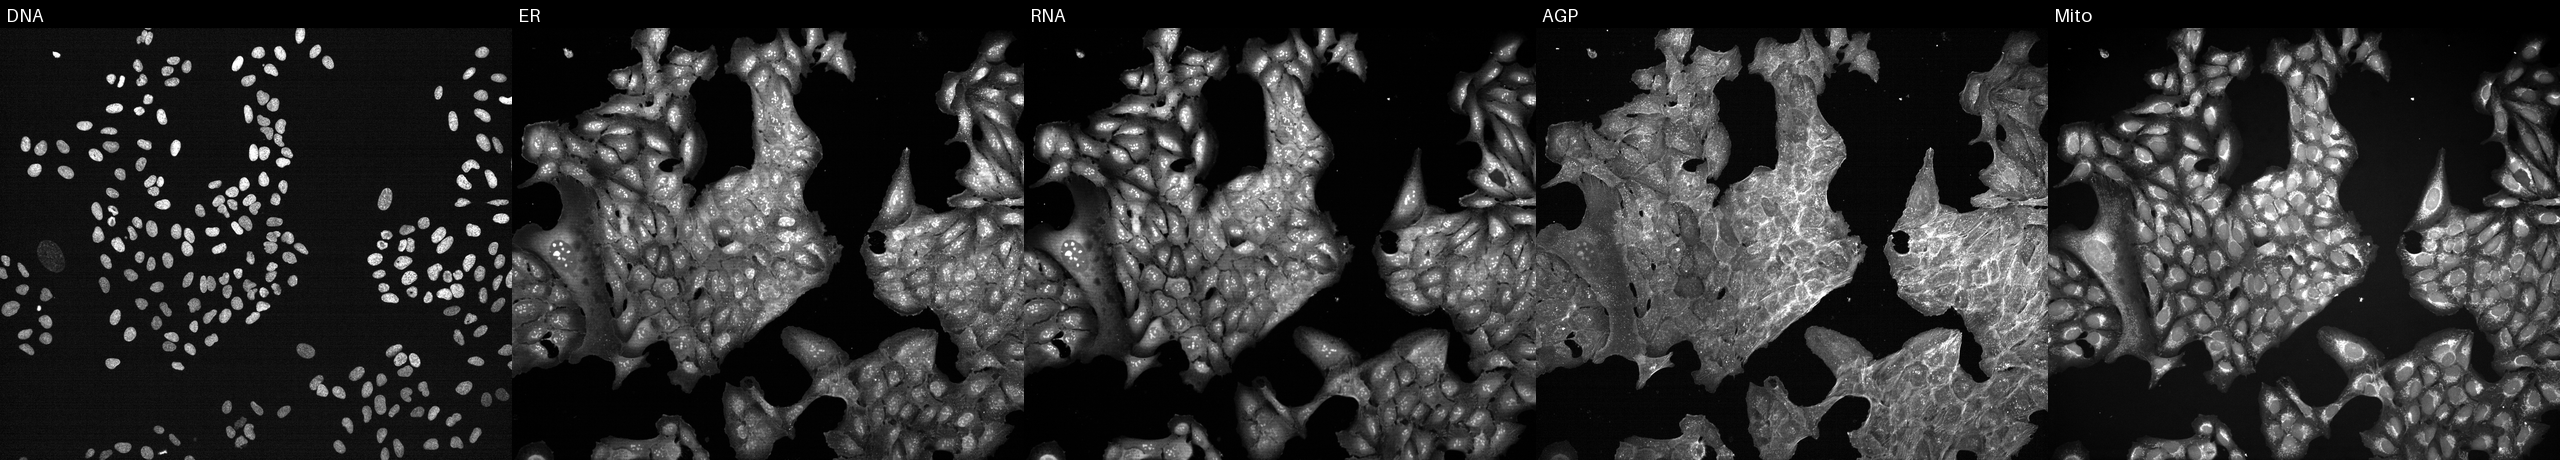
High-content fluorescence microscopy (Cell Painting). Cell line: U2OS. Perturbation: treated with DMSO vehicle only (negative control). Channels (left→right): DNA (nuclei); ER (endoplasmic reticulum); RNA (nucleoli and cytoplasmic RNA); AGP (actin cytoskeleton, Golgi, and plasma membrane); Mito (mitochondria). Source 7, plate CP2-SC1-25, well O12.